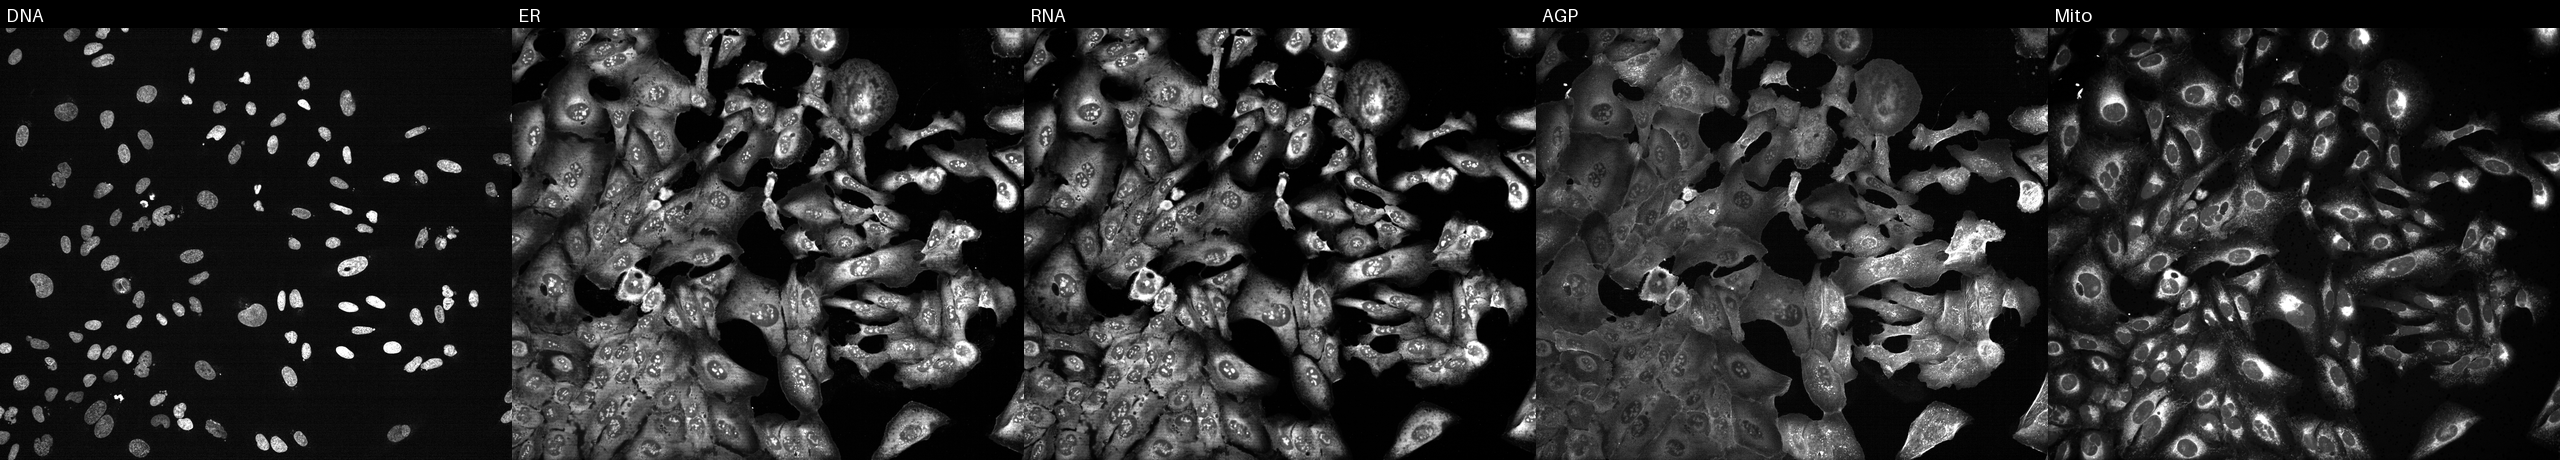
High-content fluorescence microscopy (Cell Painting). Cell line: U2OS. Perturbation: following CRISPR knockout of LRP10. From left to right: DNA (nuclei); ER (endoplasmic reticulum); RNA (nucleoli and cytoplasmic RNA); AGP (actin cytoskeleton, Golgi, and plasma membrane); Mito (mitochondria). Source 13, plate CP-CC9-R2-01, well F09.